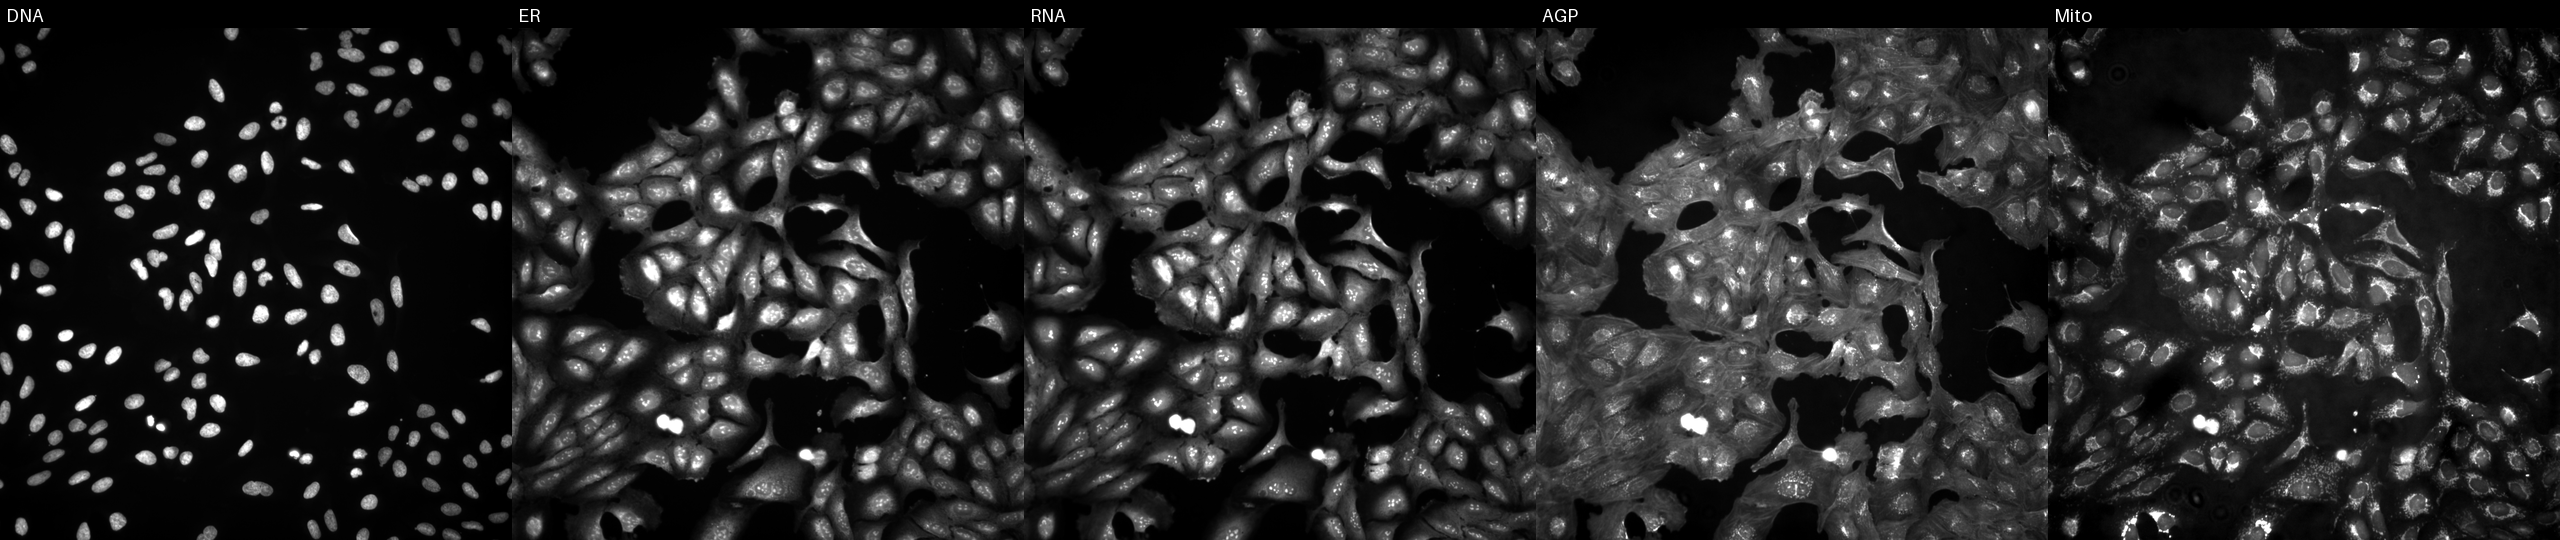
U2OS cells, Cell Painting assay, in an empty control well (no perturbation) (JUMP id JCP2022_999999). Panels show, left to right, Hoechst 33342, concanavalin A, SYTO 14, phalloidin and WGA, MitoTracker. Each panel is percentile-stretched 16-bit fluorescence.